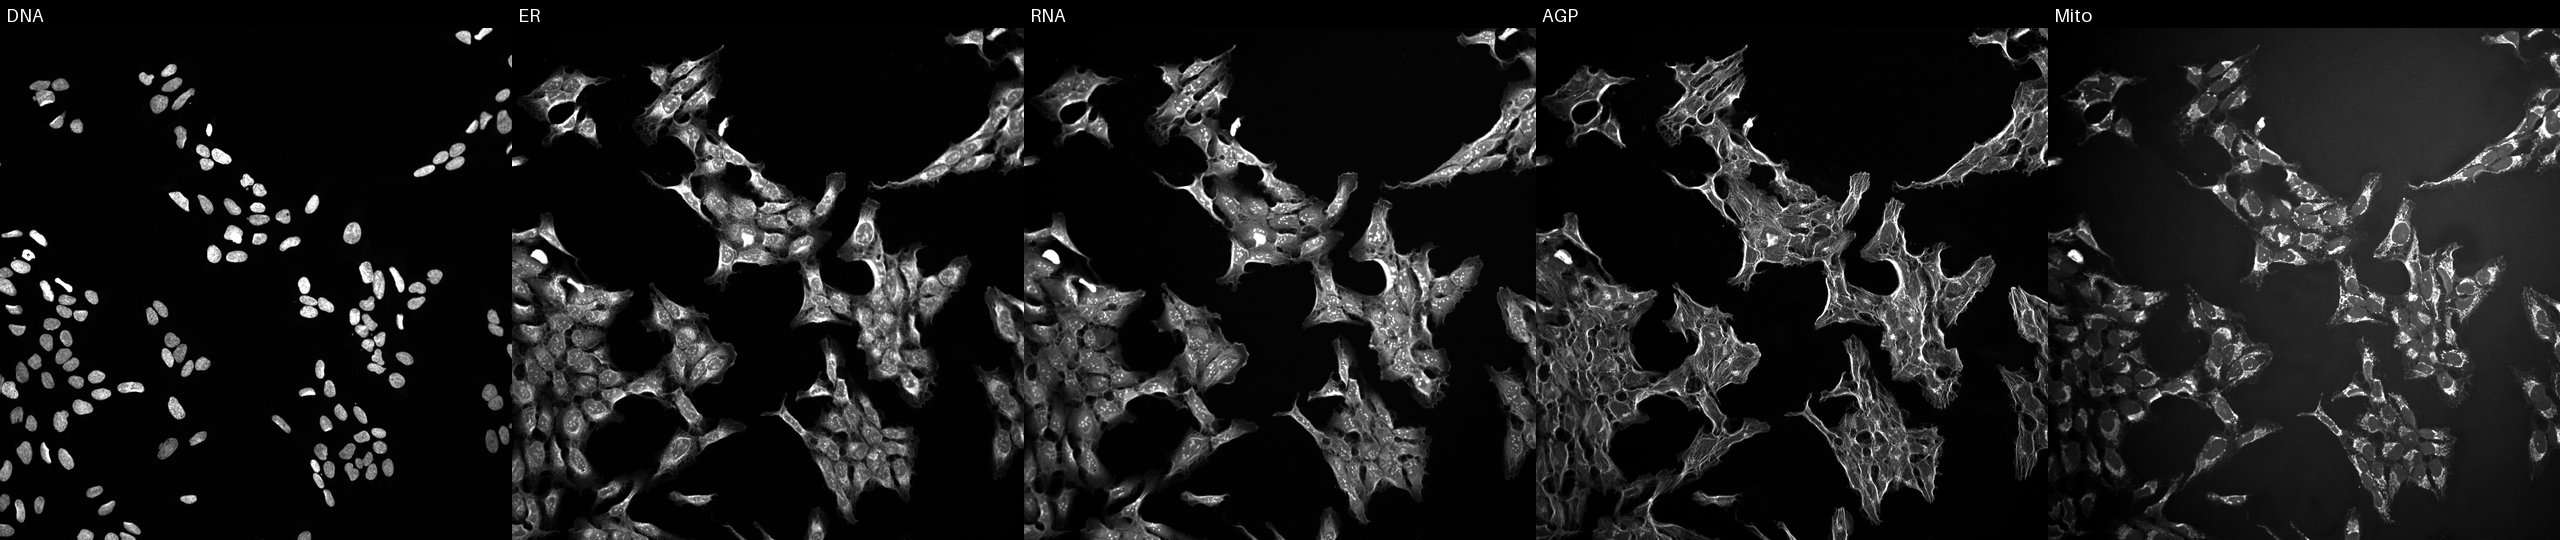
High-content fluorescence microscopy (Cell Painting). Cell line: U2OS. Perturbation: perturbed with a small-molecule compound (InChIKey CDMGBJANTYXAIV-UHFFFAOYSA-N). Channels (left→right): DNA, ER, RNA, AGP, and Mito.